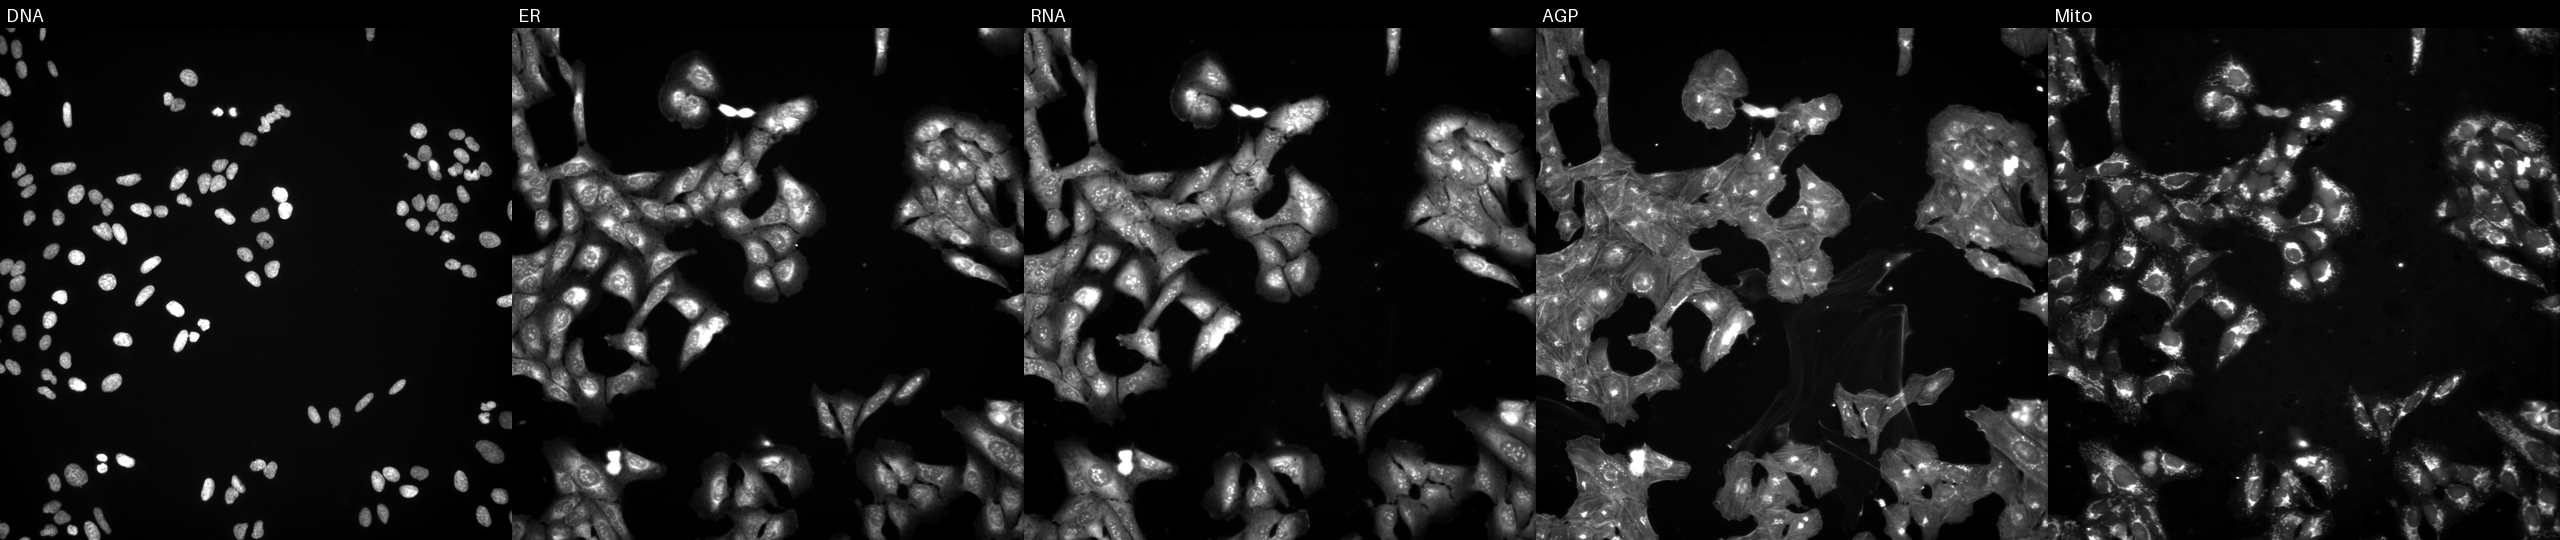
Five-channel Cell Painting image of U2OS cells treated with a small-molecule compound (InChIKey SOQGMJOQWMDRTC-UHFFFAOYSA-N). Channels (left→right): DNA (nuclei); ER (endoplasmic reticulum); RNA (nucleoli and cytoplasmic RNA); AGP (actin cytoskeleton, Golgi, and plasma membrane); Mito (mitochondria). Source 3, plate BR5867a3, well N22.